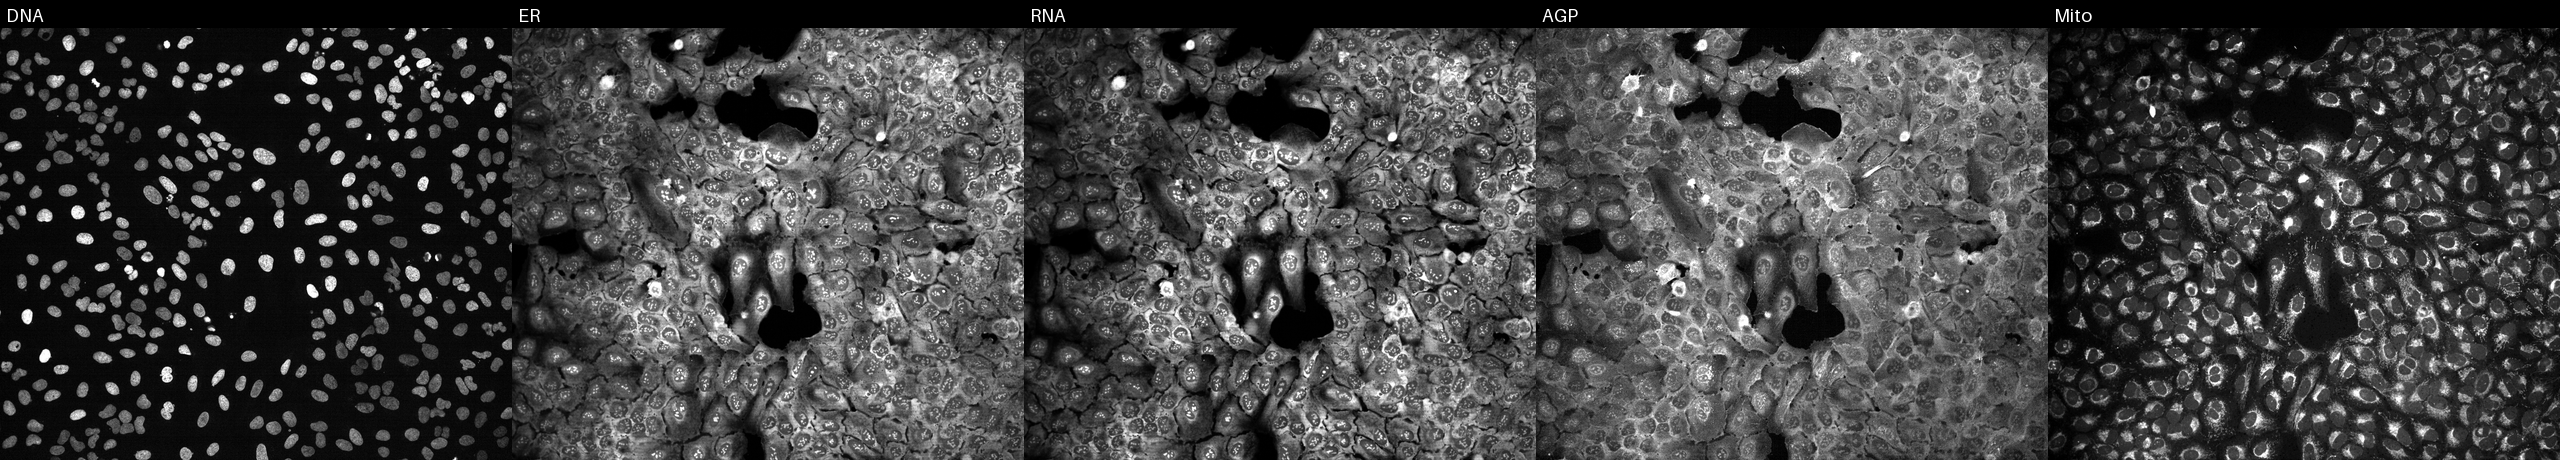
JUMP Cell Painting — CRISPR plate. U2OS cells CRISPR-edited to disrupt GNA14. The five panels, left to right, show DNA, ER, RNA, AGP, and Mito.